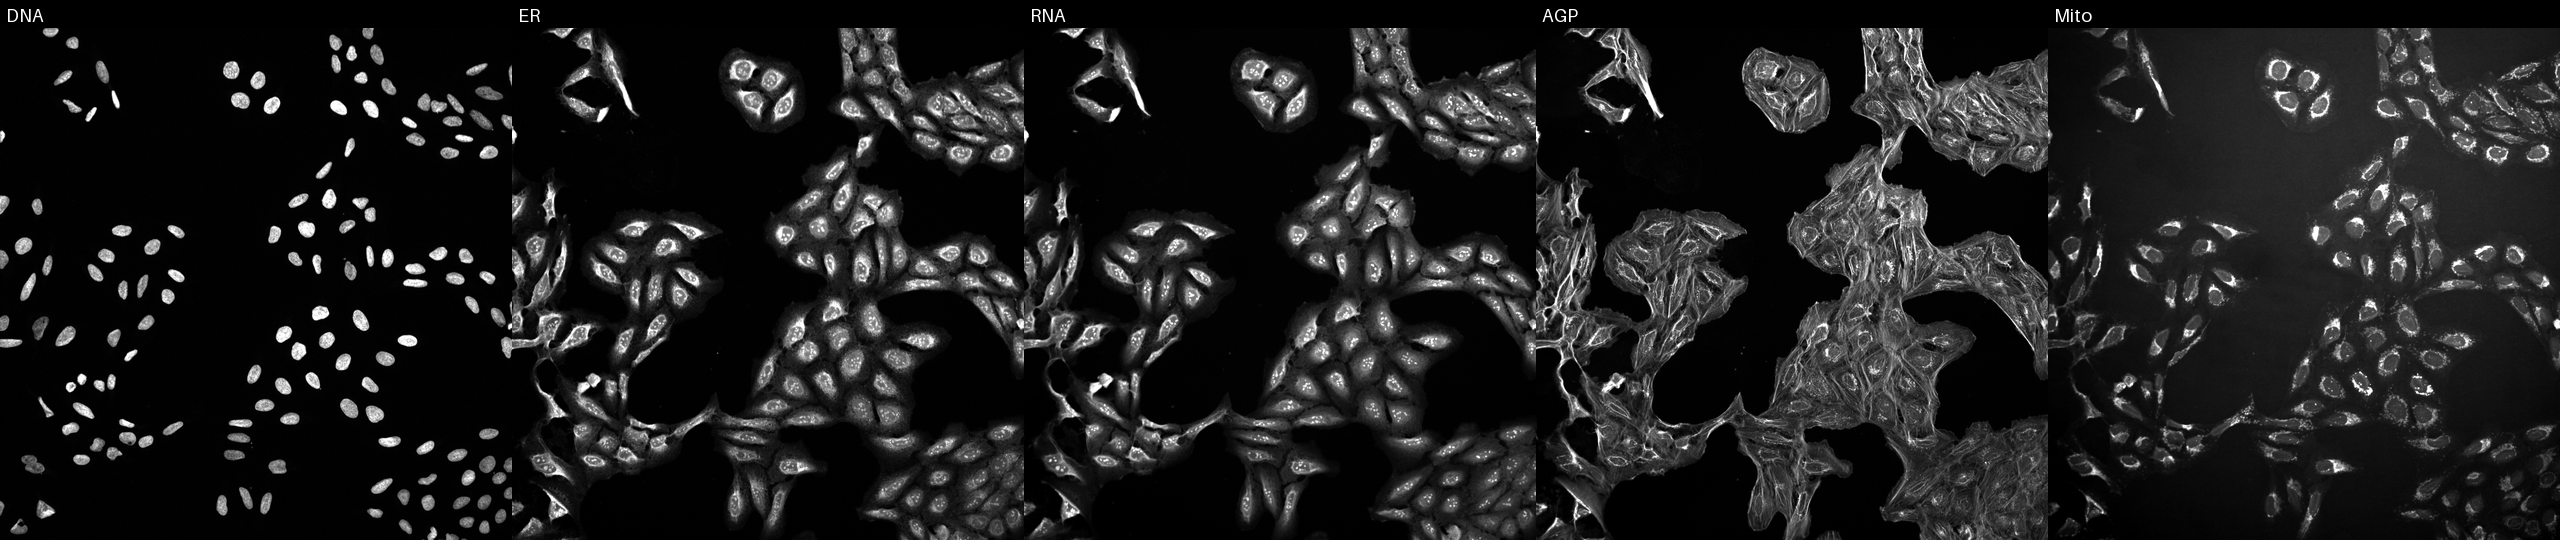
JUMP Cell Painting — TARGET2 plate. U2OS cells treated with a small-molecule compound (InChIKey HGVDHZBSSITLCT-UHFFFAOYSA-N) [SMILES: CN1CCc2nc(C(=O)NC3CC(C(=O)N(C)C)CCC3NC(=O)C(=O)N=c3ccc(Cl)c[nH]3)sc2C1]. Channels (left→right): DNA, ER, RNA, AGP, and Mito.